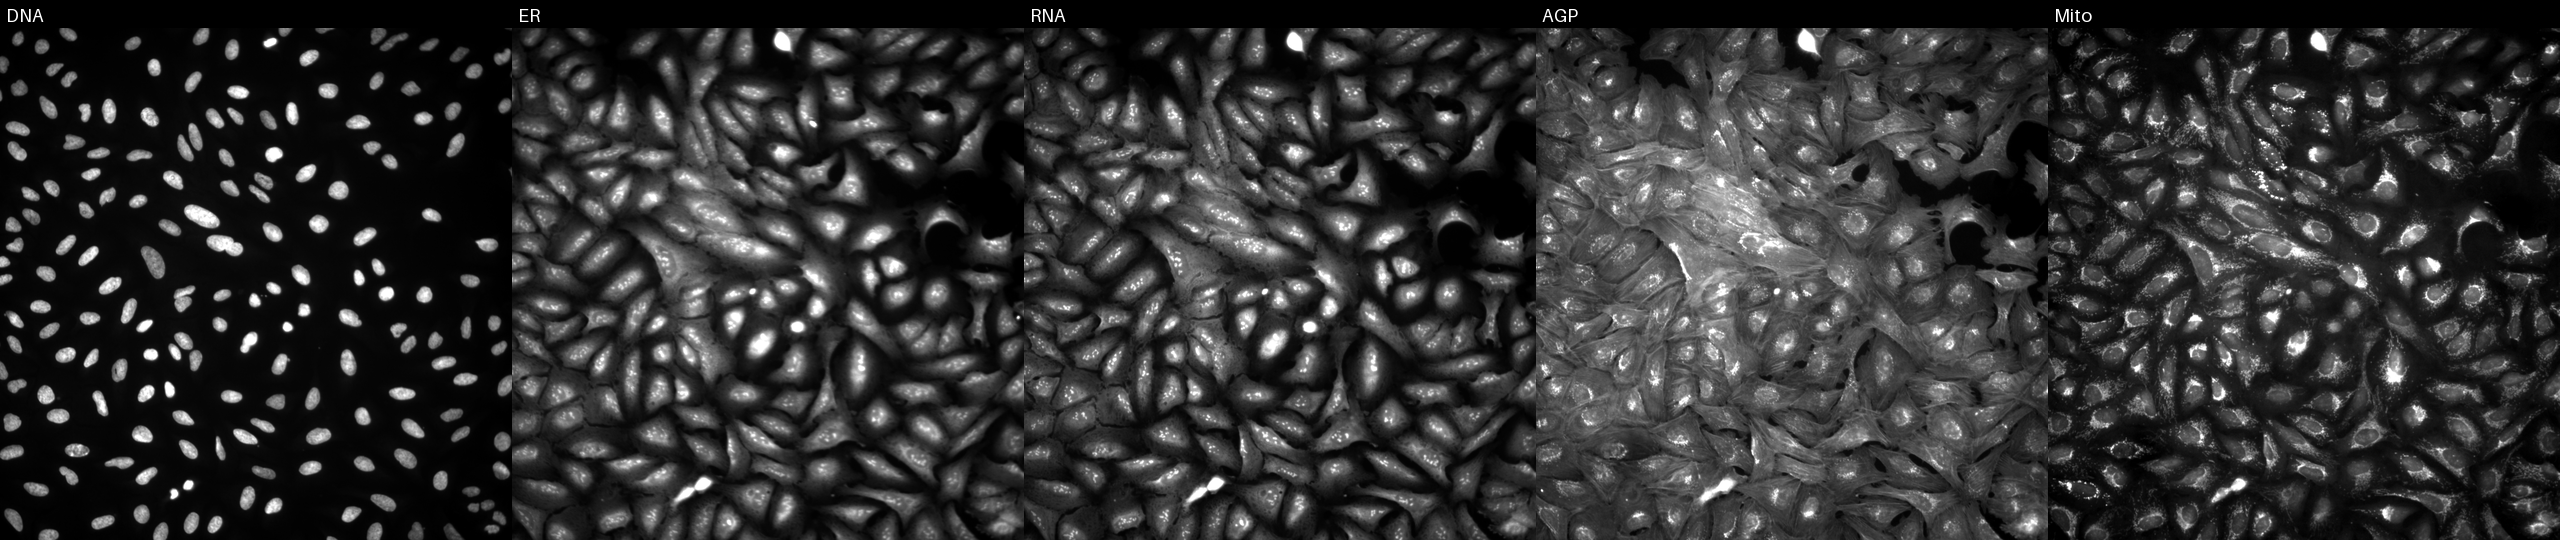
JUMP Cell Painting — ORF plate. U2OS cells overexpressing PSD4 via ORF transduction (JUMP id JCP2022_910955). Panels show, left to right, DNA (nuclei); ER (endoplasmic reticulum); RNA (nucleoli and cytoplasmic RNA); AGP (actin cytoskeleton, Golgi, and plasma membrane); Mito (mitochondria). Source 4, plate BR00124784, well O01.